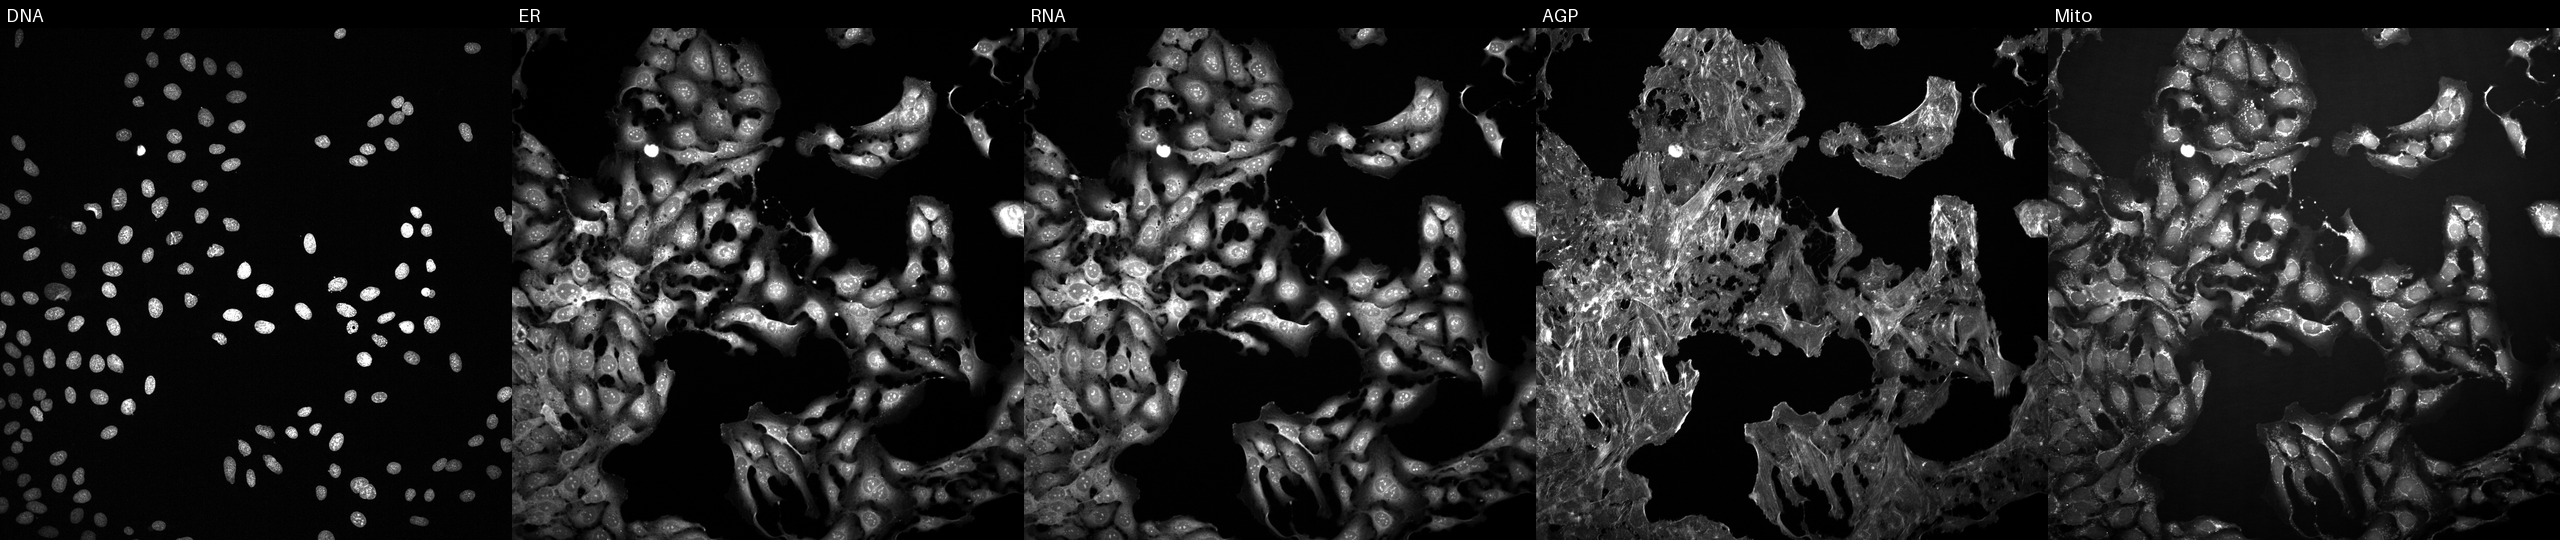
JUMP Cell Painting — TARGET2 plate. U2OS cells treated with a small-molecule compound (InChIKey FQUAFMNPXPXOJE-UHFFFAOYSA-N). Channels (left→right): DNA (nuclei); ER (endoplasmic reticulum); RNA (nucleoli and cytoplasmic RNA); AGP (actin cytoskeleton, Golgi, and plasma membrane); Mito (mitochondria). Source 2, plate 1053597936, well I04.